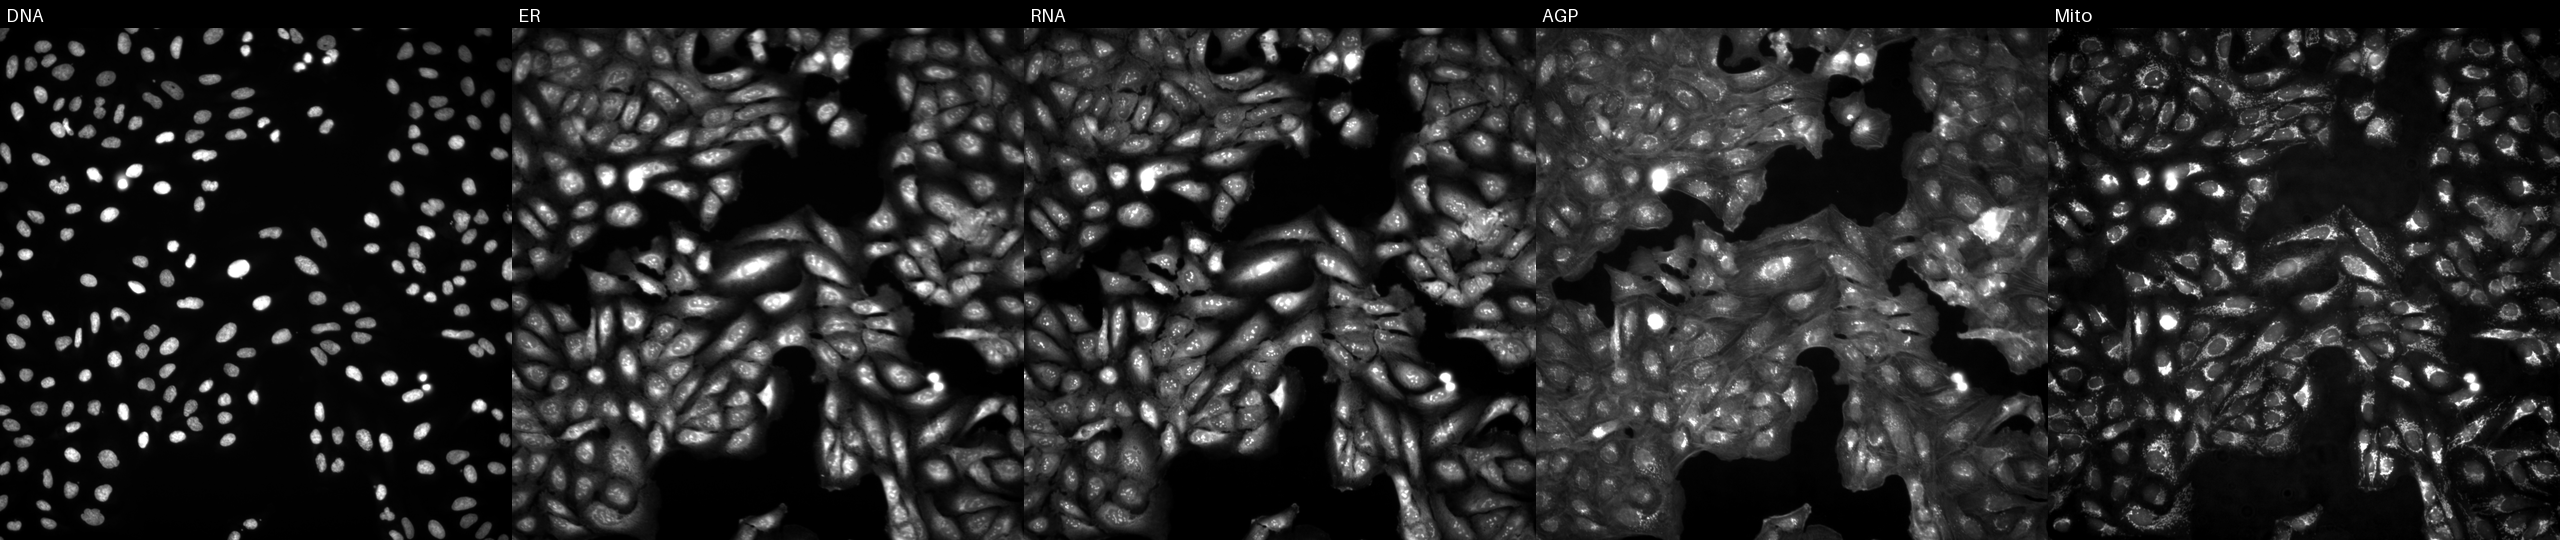
JUMP Cell Painting — ORF plate. U2OS cells untreated (empty-well control). The five panels, left to right, show DNA (nuclei); ER (endoplasmic reticulum); RNA (nucleoli and cytoplasmic RNA); AGP (actin cytoskeleton, Golgi, and plasma membrane); Mito (mitochondria).